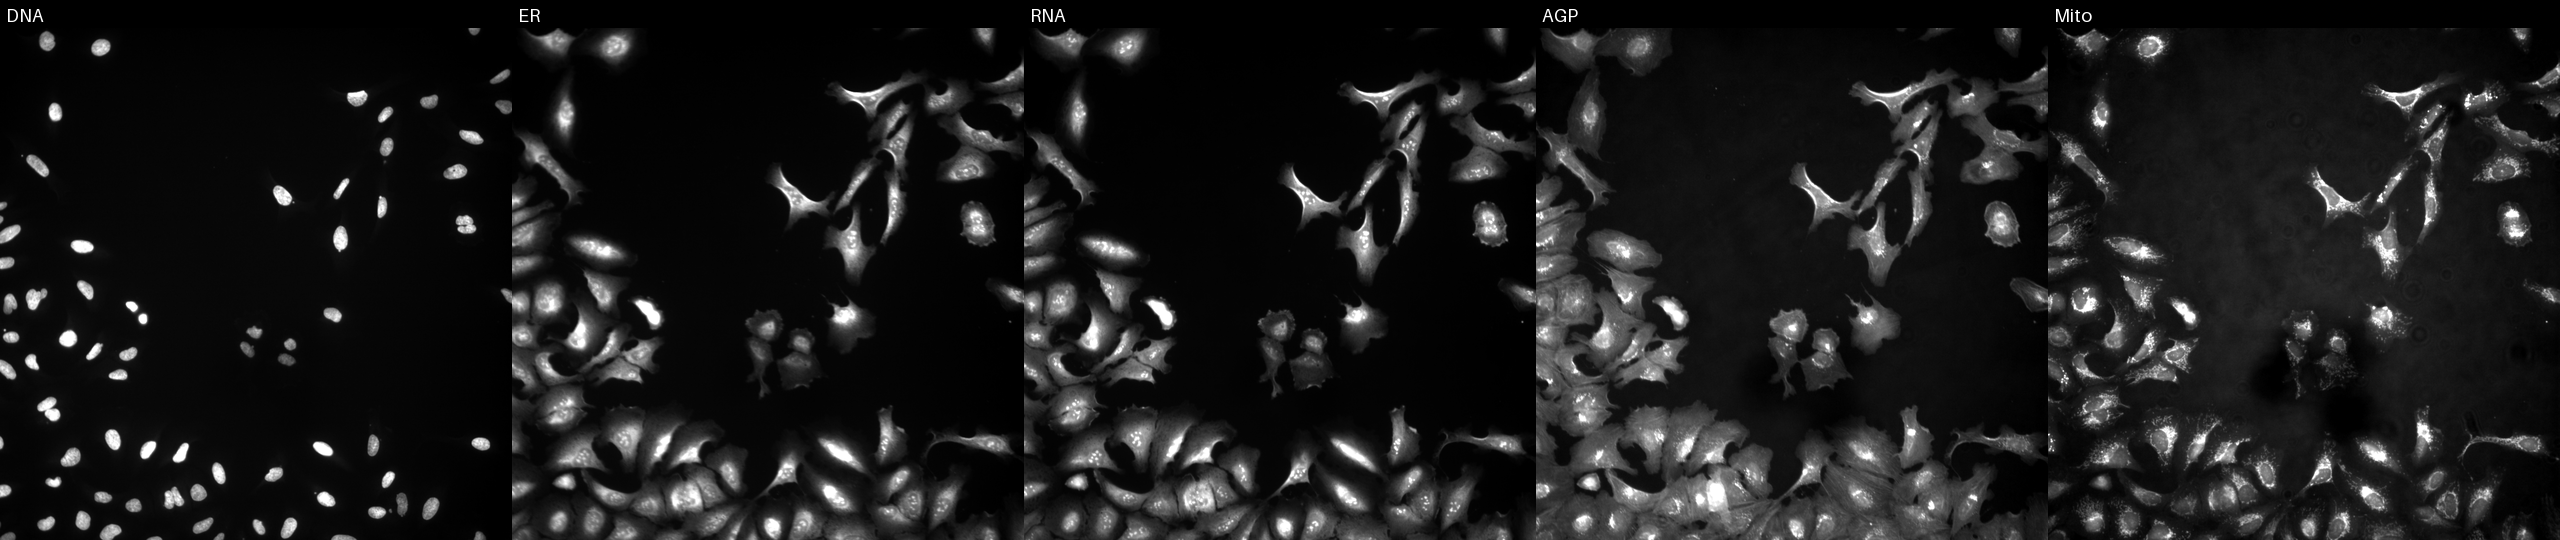
JUMP Cell Painting — ORF plate. U2OS cells with FGA overexpressed (ORF). Channels (left→right): DNA (nuclei); ER (endoplasmic reticulum); RNA (nucleoli and cytoplasmic RNA); AGP (actin cytoskeleton, Golgi, and plasma membrane); Mito (mitochondria).